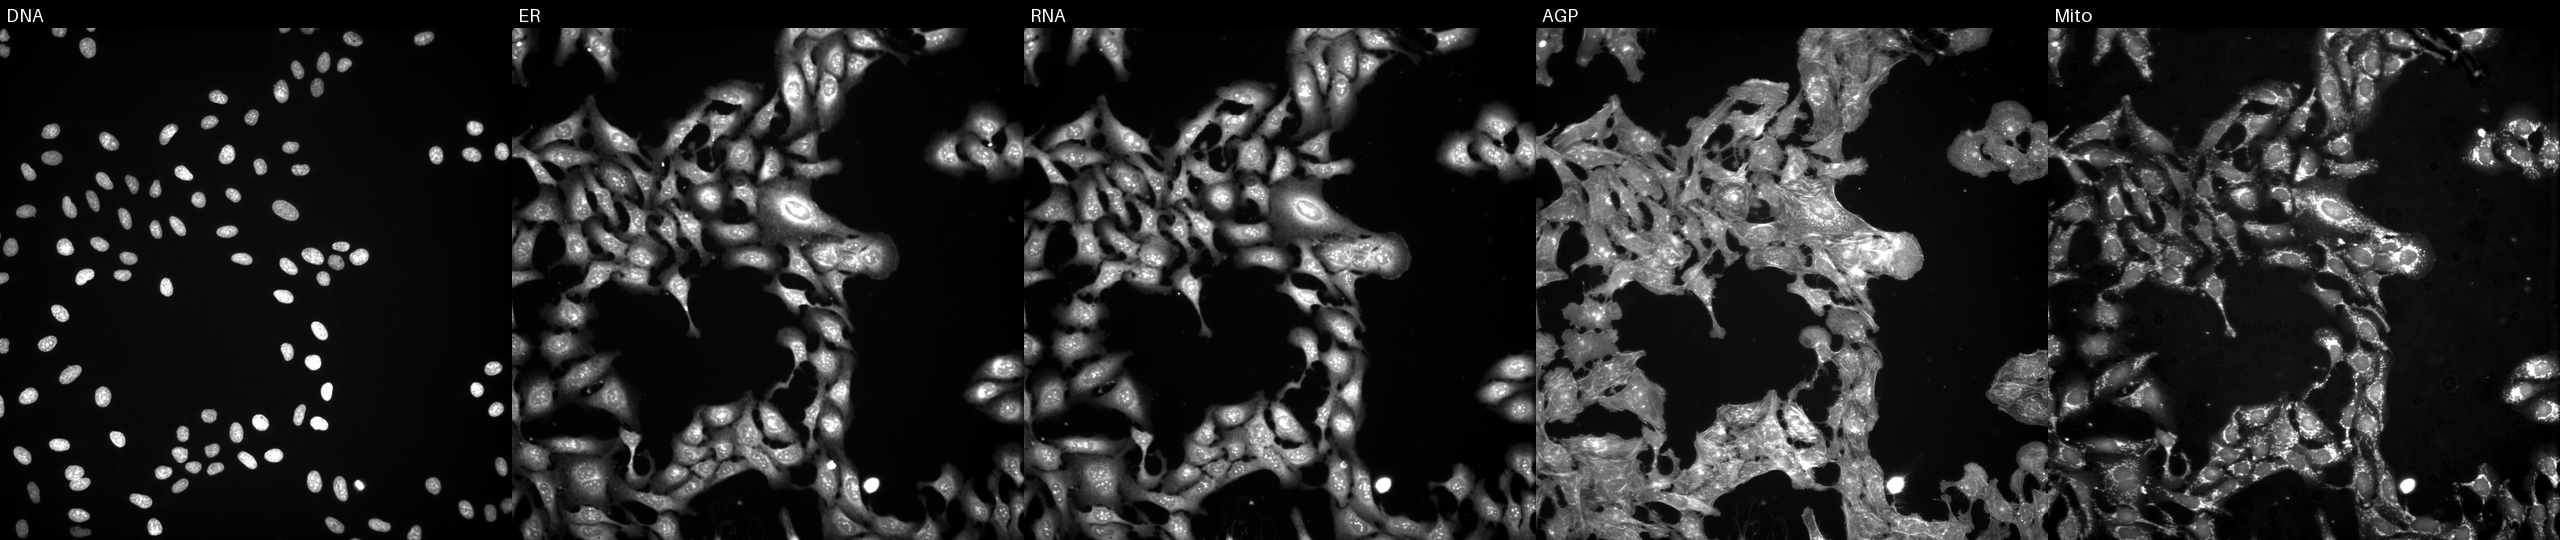
Five-channel Cell Painting image of U2OS cells exposed to the positive-control compound FK-866. From left to right: Hoechst 33342, concanavalin A, SYTO 14, phalloidin and WGA, MitoTracker.